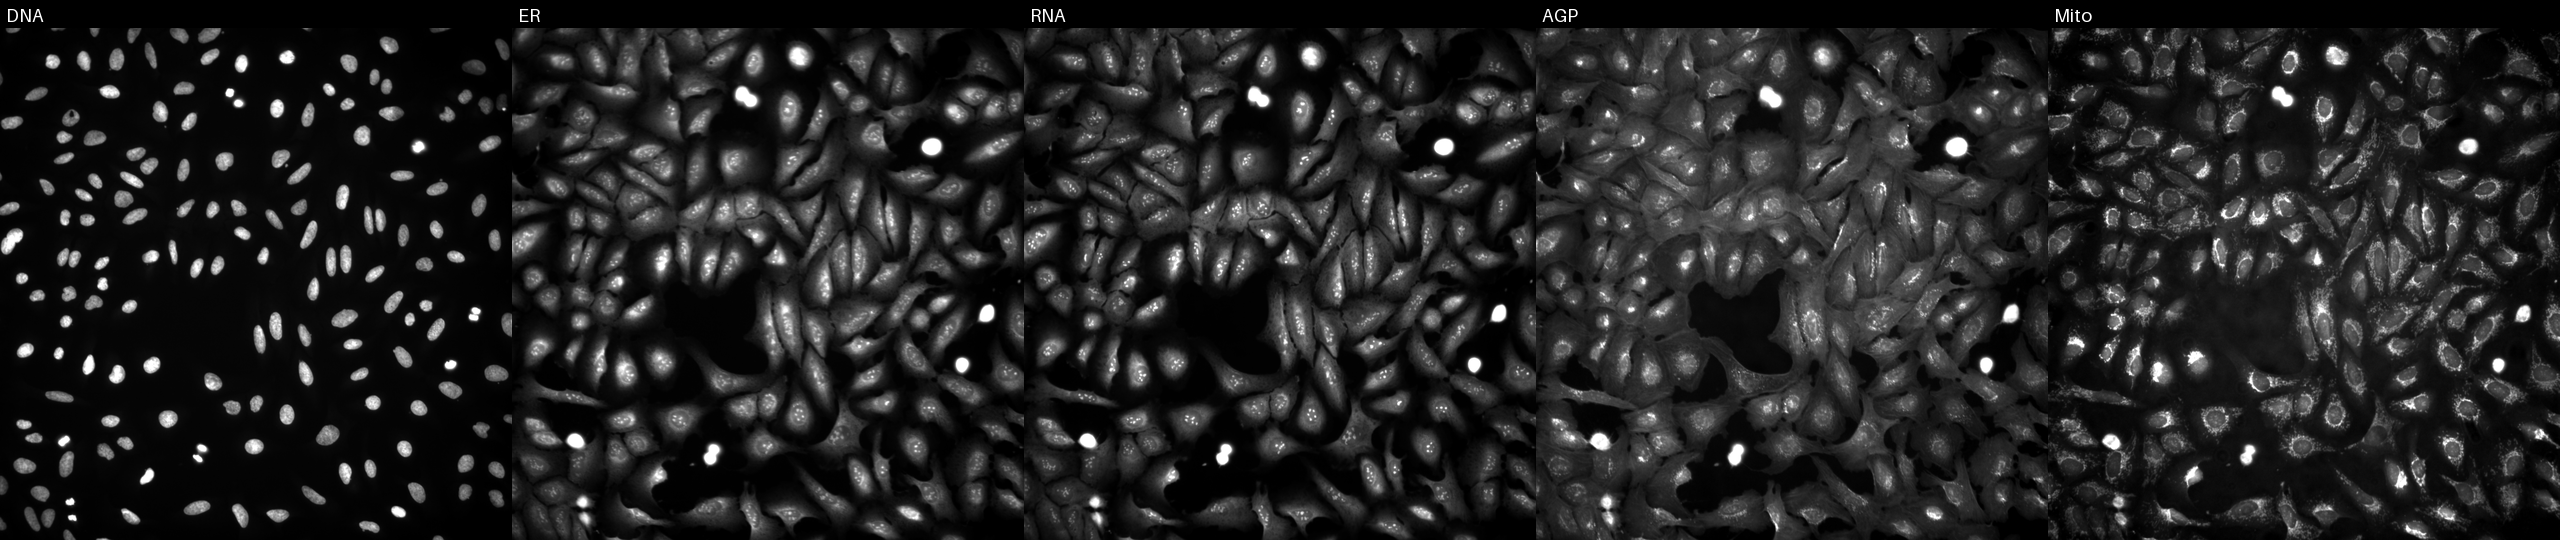
JUMP Cell Painting — ORF plate. U2OS cells with RBMY1J overexpressed (ORF). Channels (left→right): Hoechst 33342, concanavalin A, SYTO 14, phalloidin and WGA, MitoTracker. Source 4, plate BR00124787, well F08.